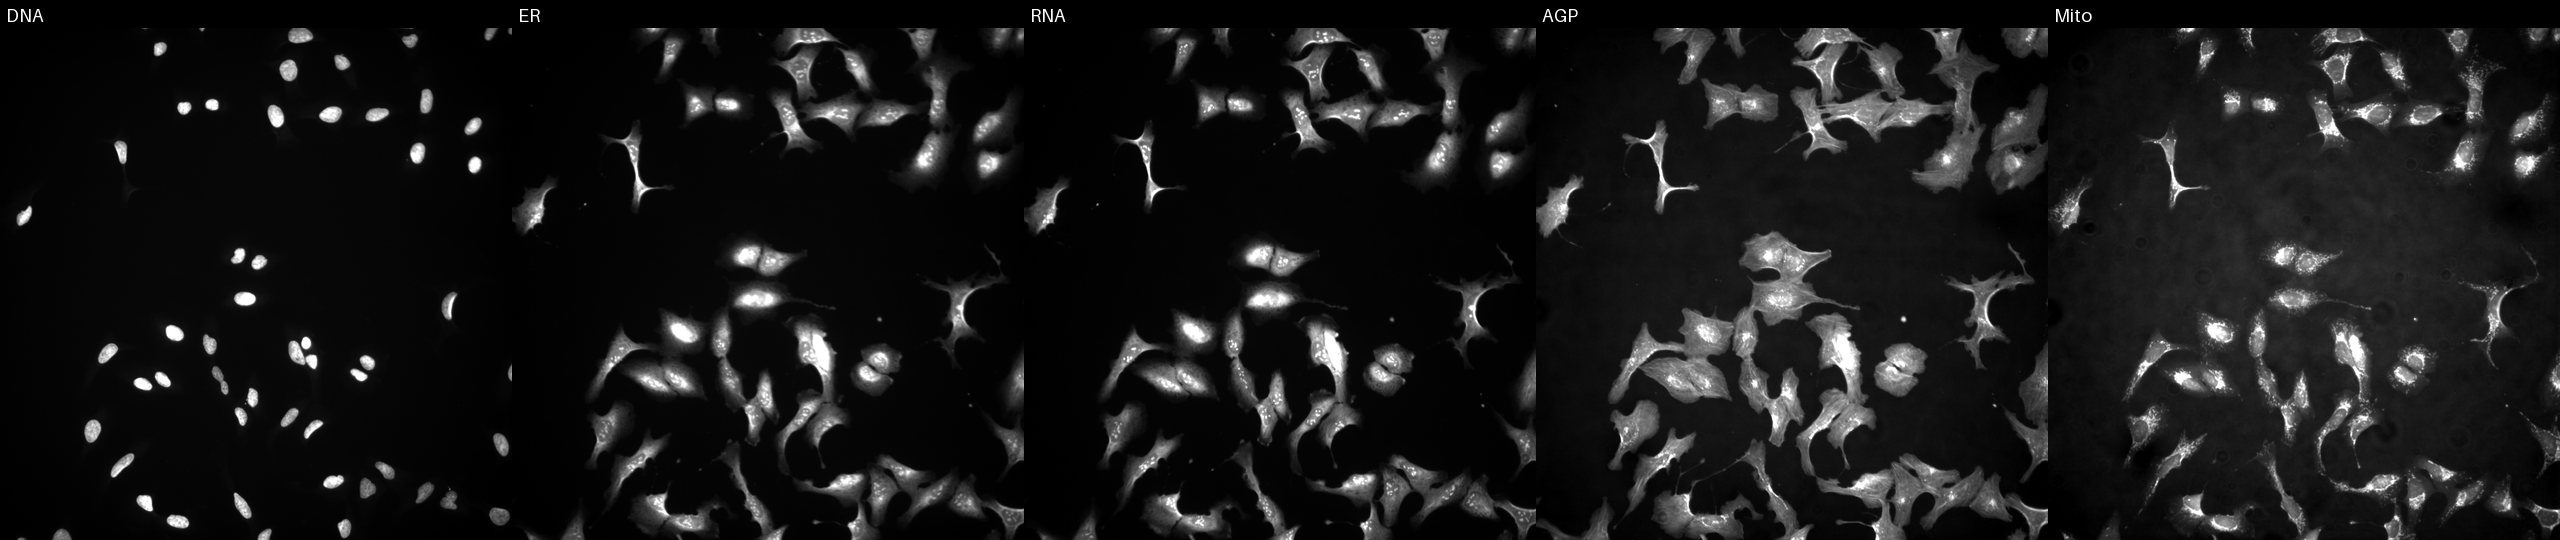
This image strip shows the five Cell Painting channels for a single field of U2OS cells with PPP1R16A overexpressed (ORF). Channels (left→right): Hoechst 33342, concanavalin A, SYTO 14, phalloidin and WGA, MitoTracker.